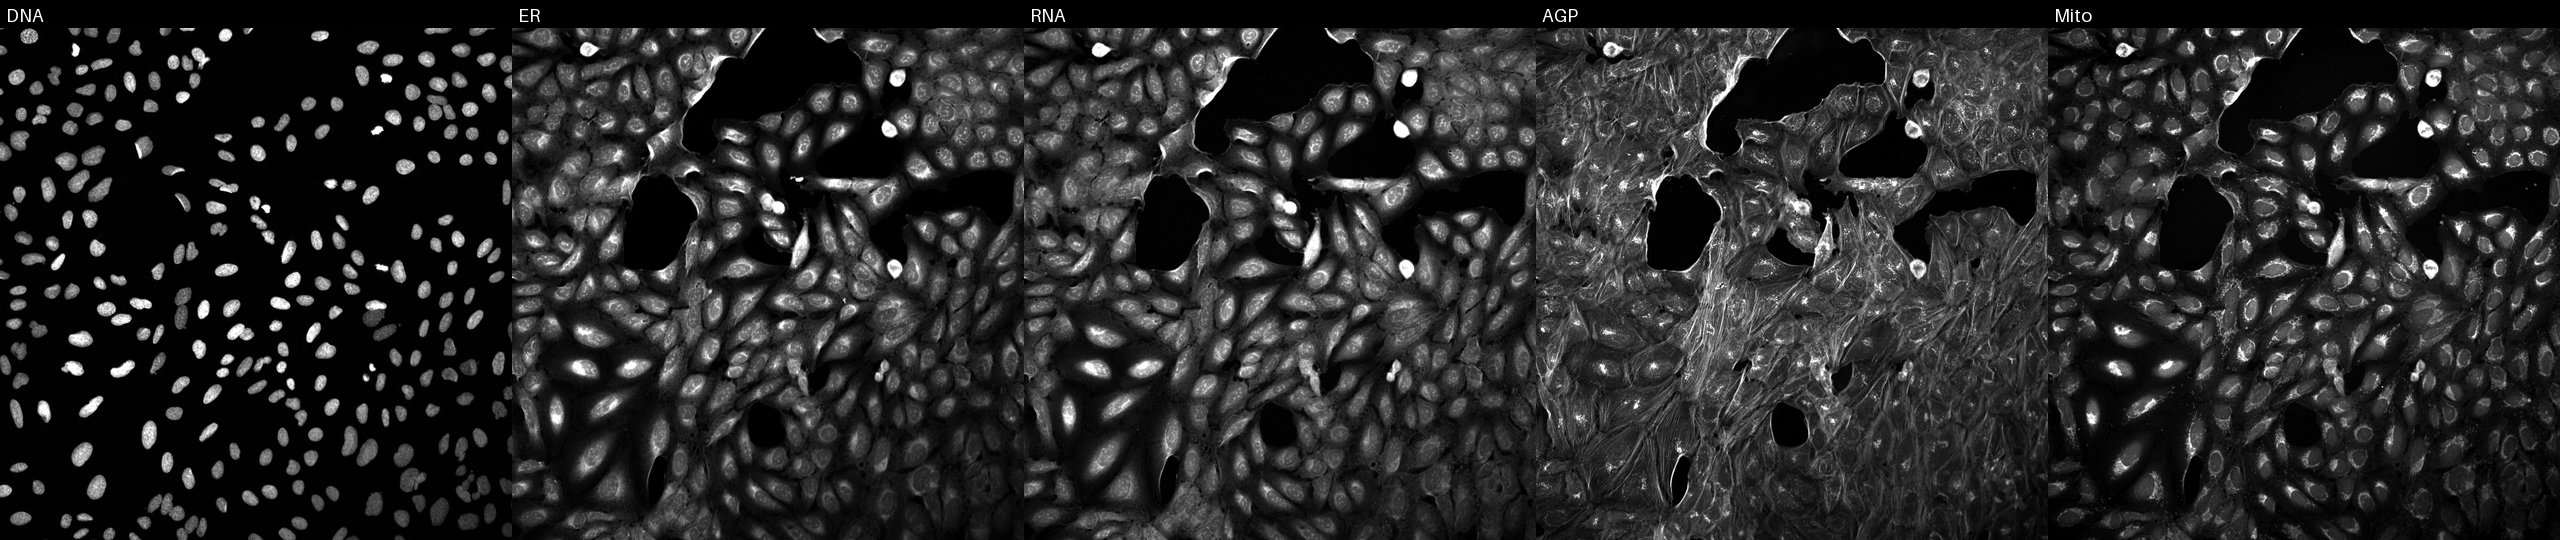
High-content fluorescence microscopy (Cell Painting). Cell line: U2OS. Perturbation: treated with DMSO vehicle only (negative control) (JUMP id JCP2022_033924). The five panels, left to right, show DNA, ER, RNA, AGP, and Mito.